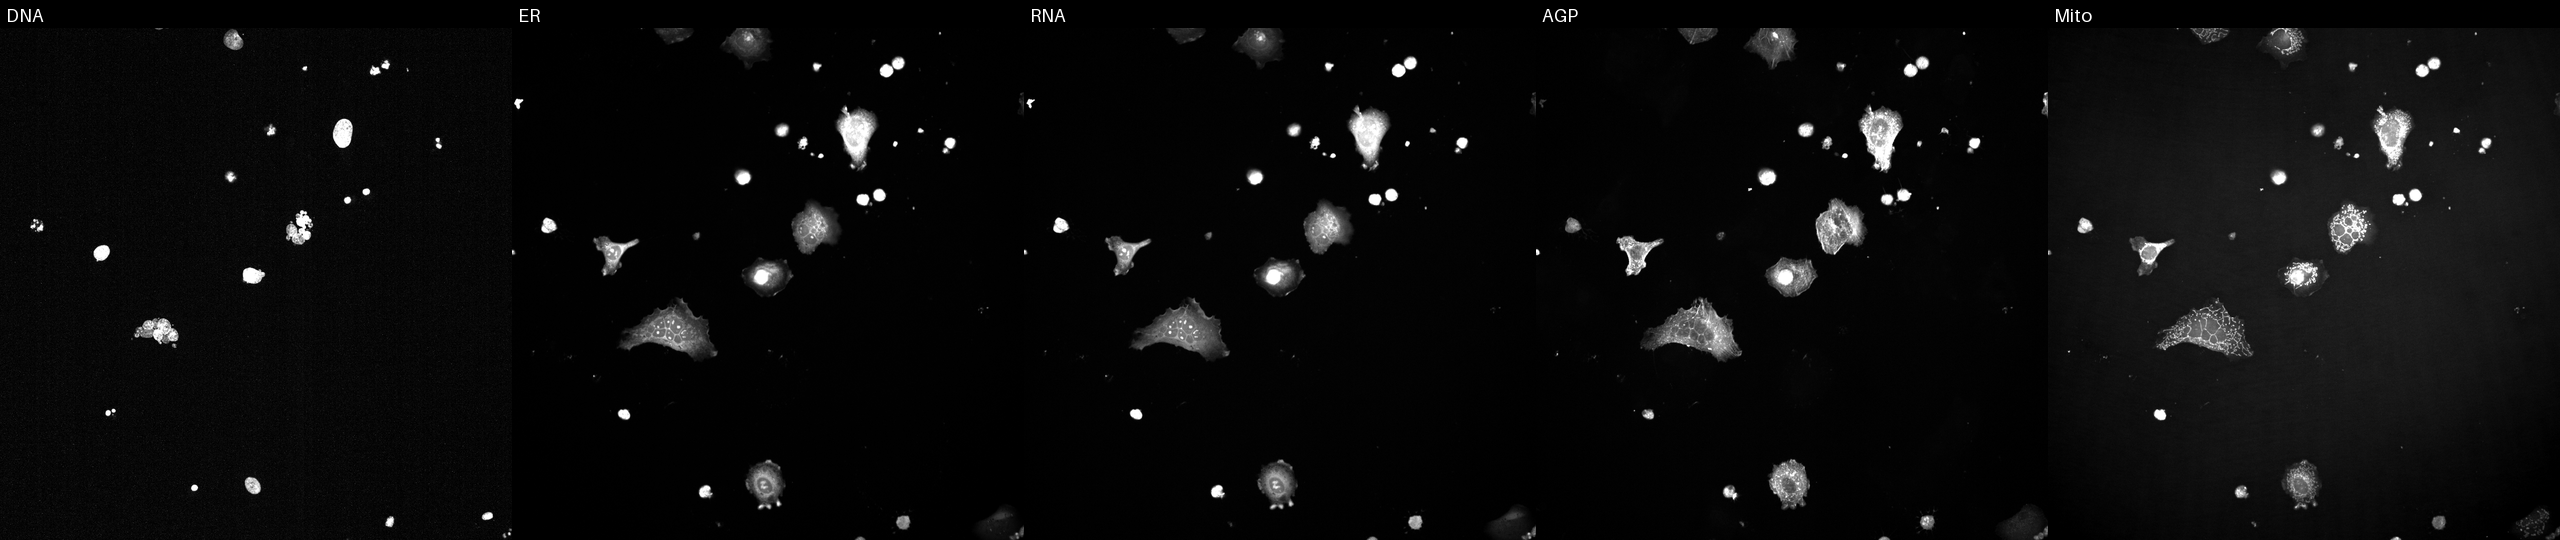
JUMP Cell Painting — TARGET2 plate. U2OS cells exposed to a small-molecule compound (InChIKey MTJHLONVHHPNSI-UHFFFAOYSA-N) (JUMP id JCP2022_056401). The five panels, left to right, show DNA (nuclei); ER (endoplasmic reticulum); RNA (nucleoli and cytoplasmic RNA); AGP (actin cytoskeleton, Golgi, and plasma membrane); Mito (mitochondria). Source 2, plate 1053600674, well M15.